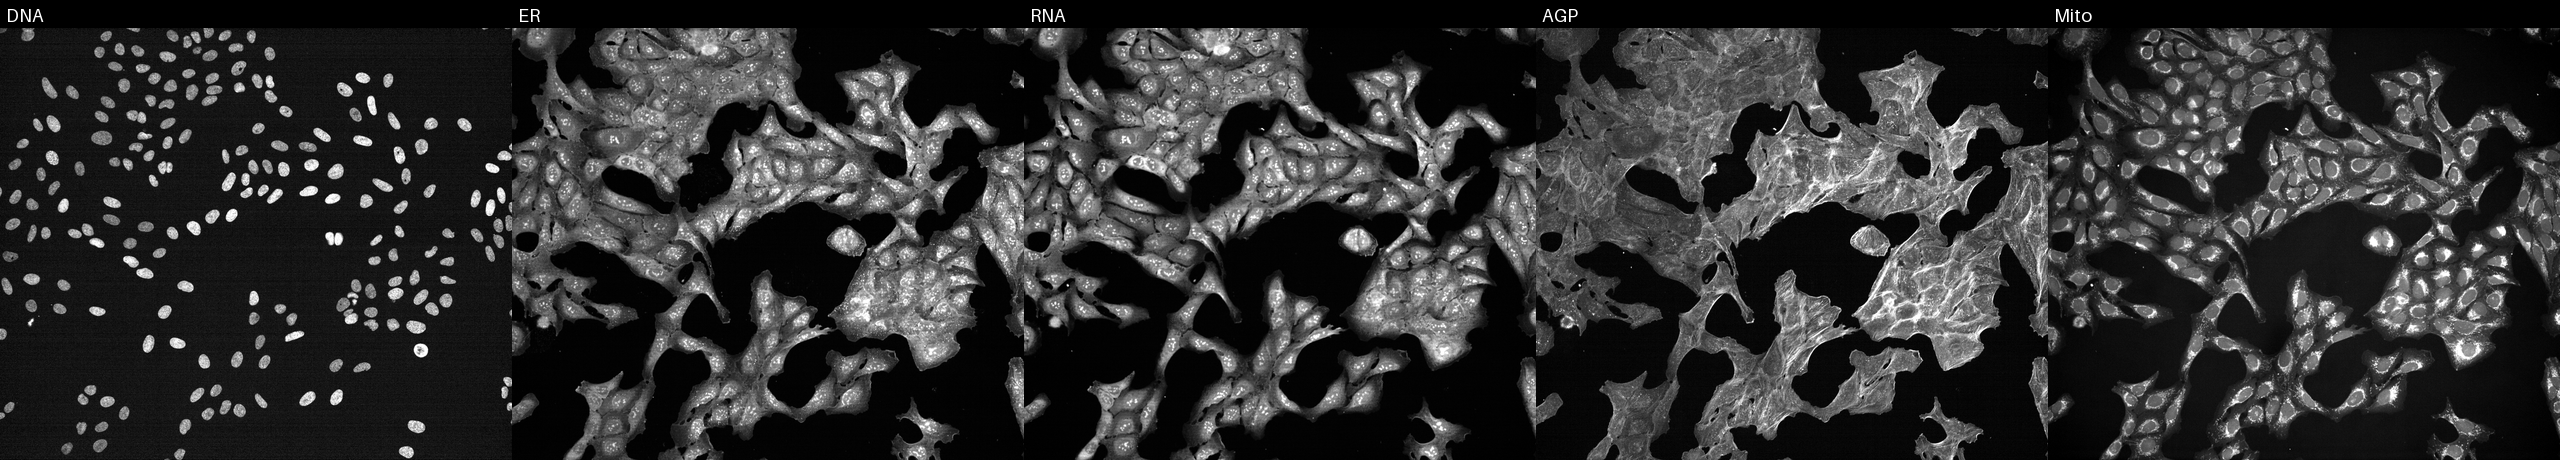
JUMP Cell Painting — TARGET2 plate. U2OS cells treated with a small-molecule compound (InChIKey MENNDDDTIIZDDN-UHFFFAOYSA-N) (JUMP id JCP2022_053626). The five panels, left to right, show DNA (nuclei); ER (endoplasmic reticulum); RNA (nucleoli and cytoplasmic RNA); AGP (actin cytoskeleton, Golgi, and plasma membrane); Mito (mitochondria).